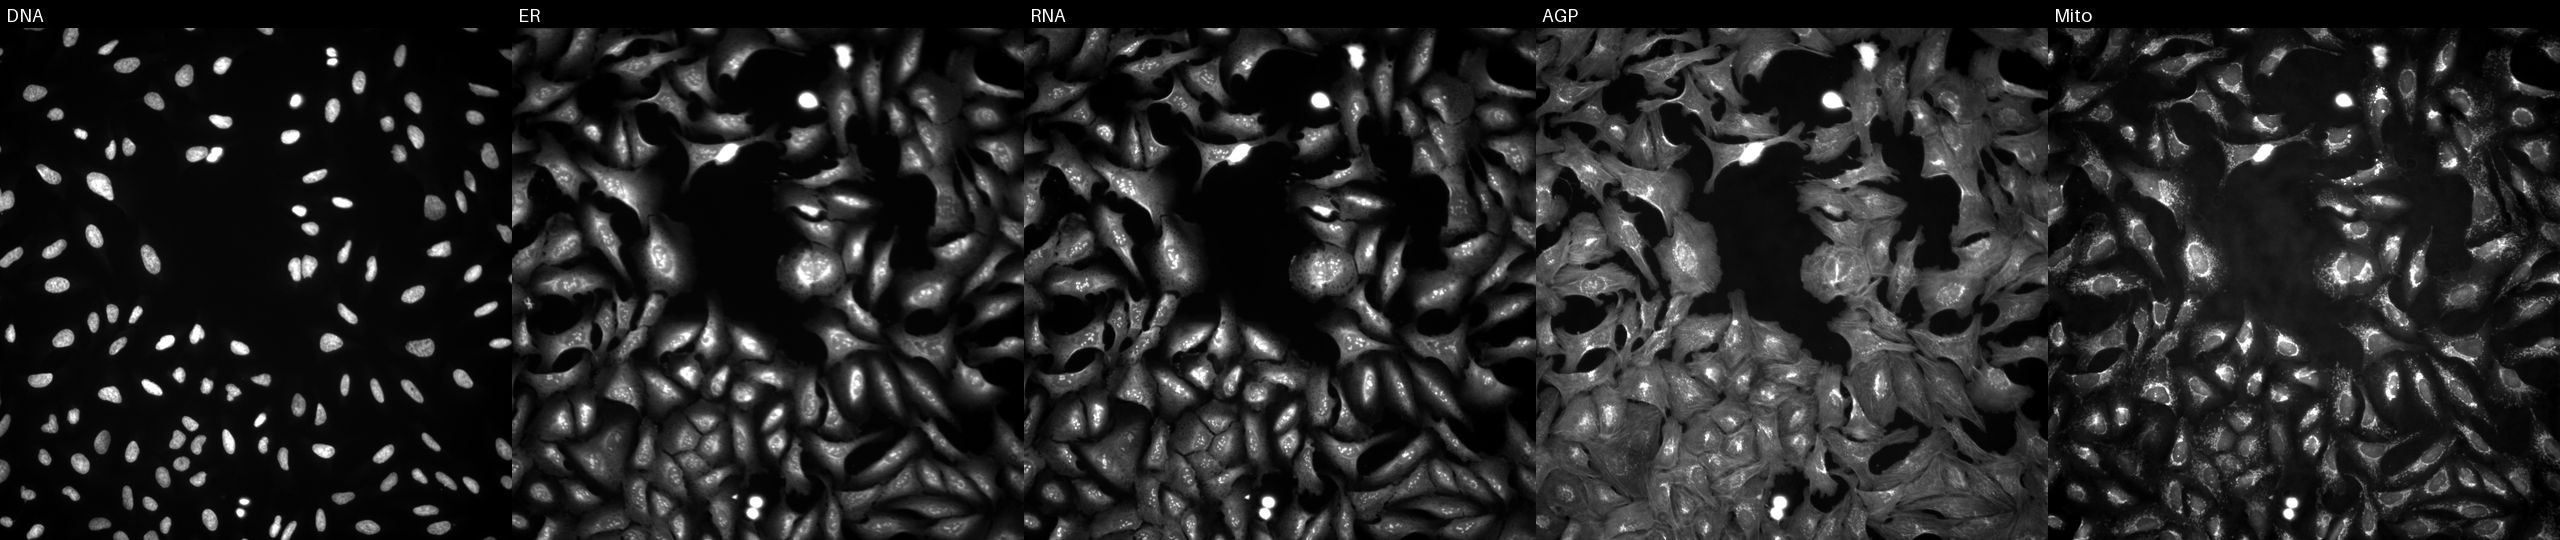
JUMP Cell Painting — ORF plate. U2OS cells with XLOC_l2_007835 overexpressed (ORF). Panels show, left to right, DNA (nuclei); ER (endoplasmic reticulum); RNA (nucleoli and cytoplasmic RNA); AGP (actin cytoskeleton, Golgi, and plasma membrane); Mito (mitochondria).